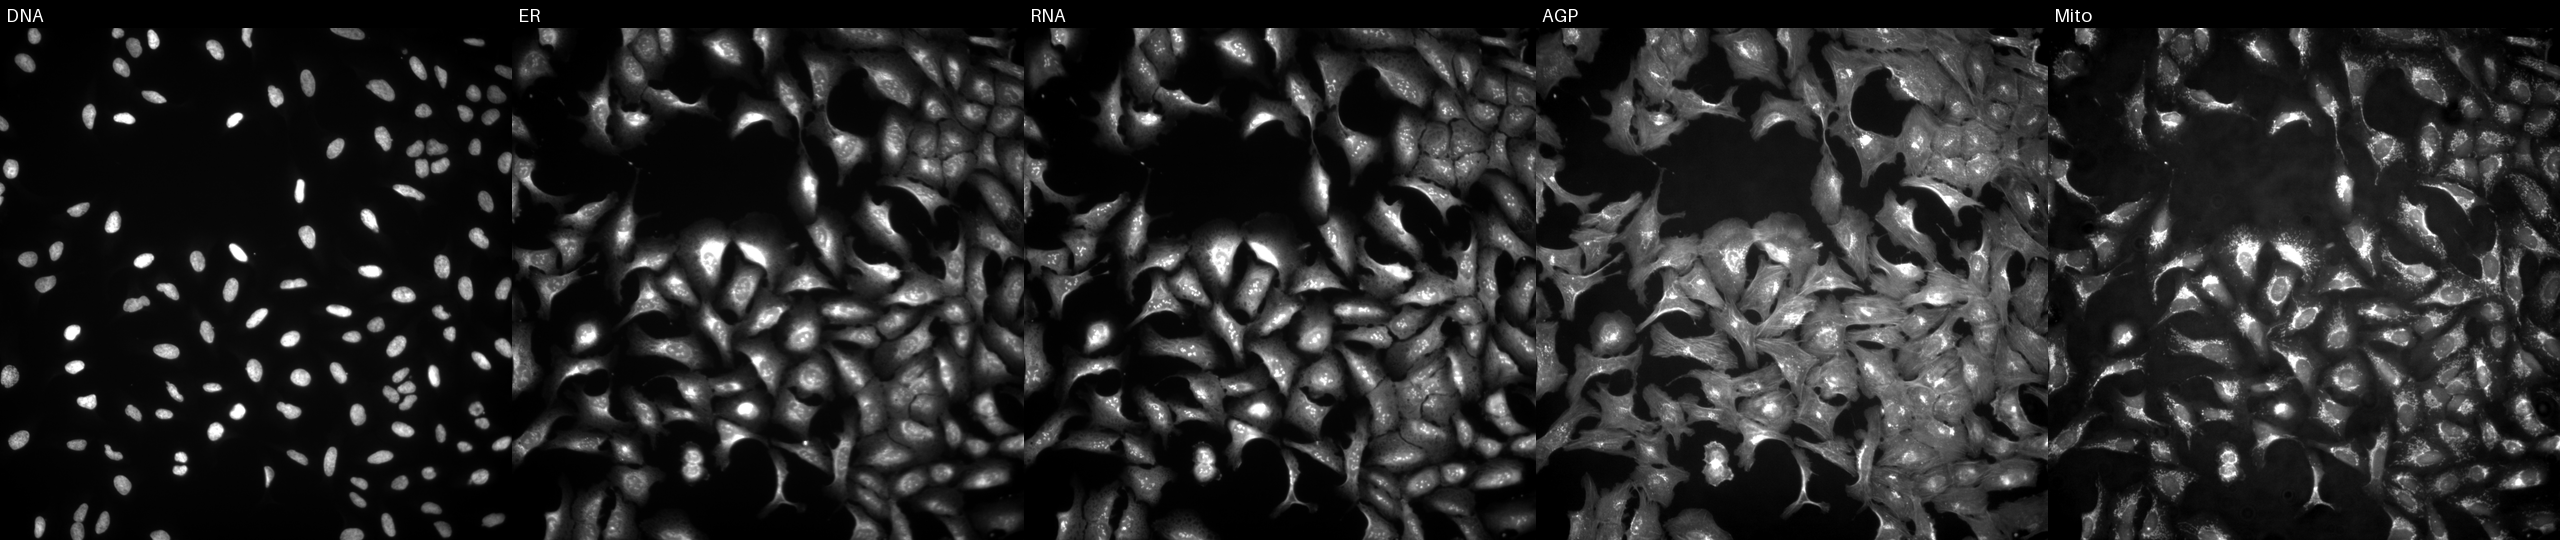
Channels (left→right): DNA, ER, RNA, AGP, and Mito. U2OS osteosarcoma cells with SULT1A2 overexpressed (ORF). Cell Painting assay, JUMP-CP dataset.